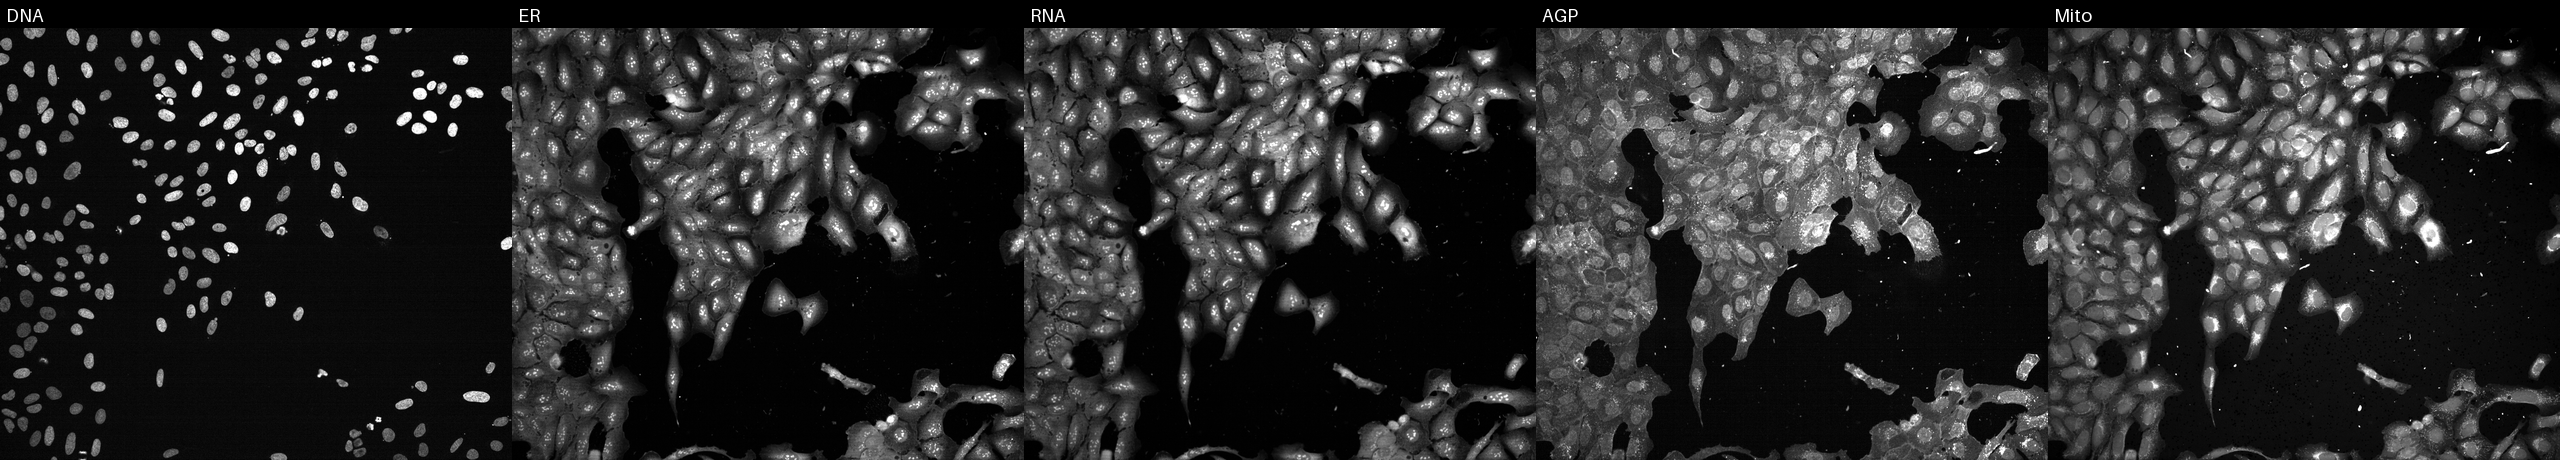
Five-channel Cell Painting image of U2OS cells CRISPR-edited to disrupt SLC4A4. Channels (left→right): Hoechst 33342, concanavalin A, SYTO 14, phalloidin and WGA, MitoTracker.